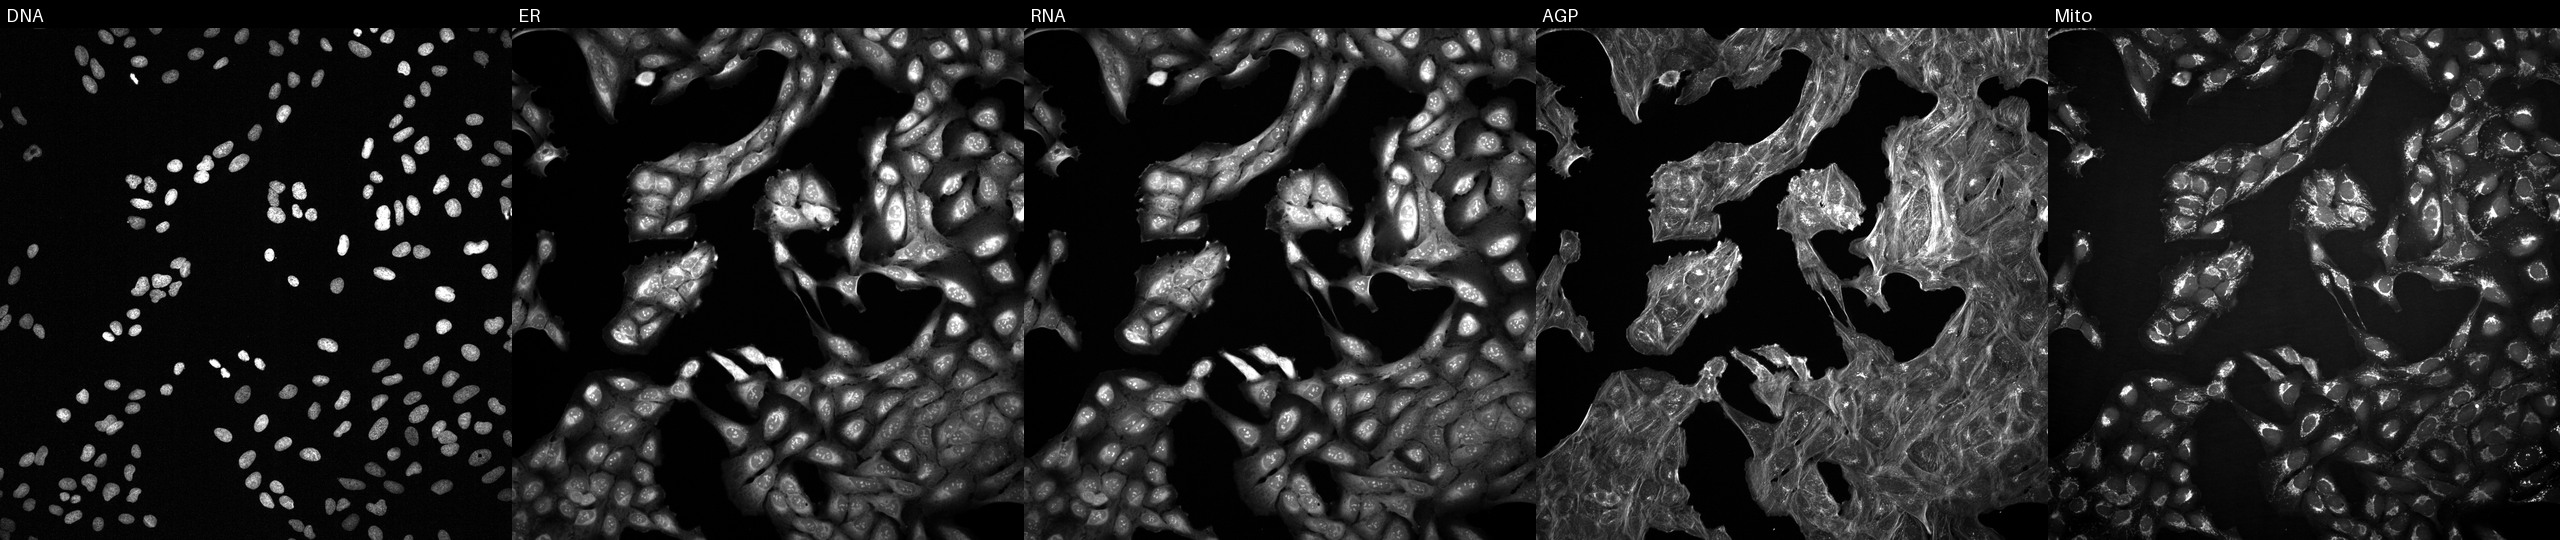
JUMP Cell Painting — TARGET2 plate. U2OS cells perturbed with a small-molecule compound (InChIKey ZYGHJZDHTFUPRJ-UHFFFAOYSA-N) [SMILES: O=c1ccc2ccccc2o1] (JUMP id JCP2022_116437). Channels (left→right): DNA, ER, RNA, AGP, and Mito.